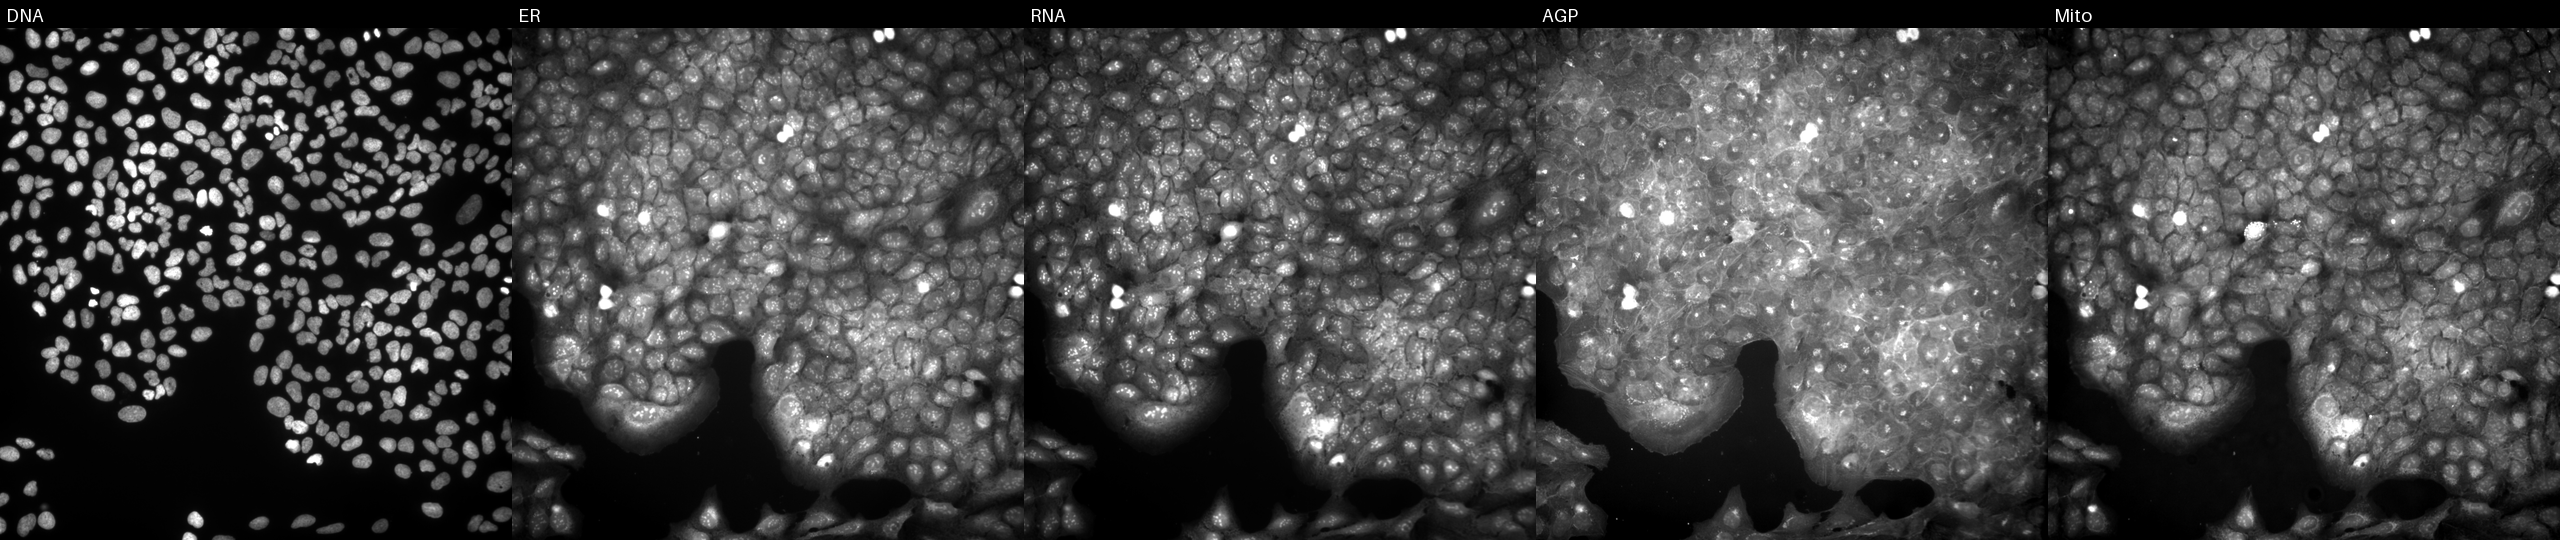
From left to right: Hoechst 33342, concanavalin A, SYTO 14, phalloidin and WGA, MitoTracker. U2OS osteosarcoma cells exposed to a small-molecule compound (InChIKey VMGWRBFEMCOCIV-UHFFFAOYSA-N) (JUMP id JCP2022_094904). Cell Painting assay, JUMP-CP dataset.